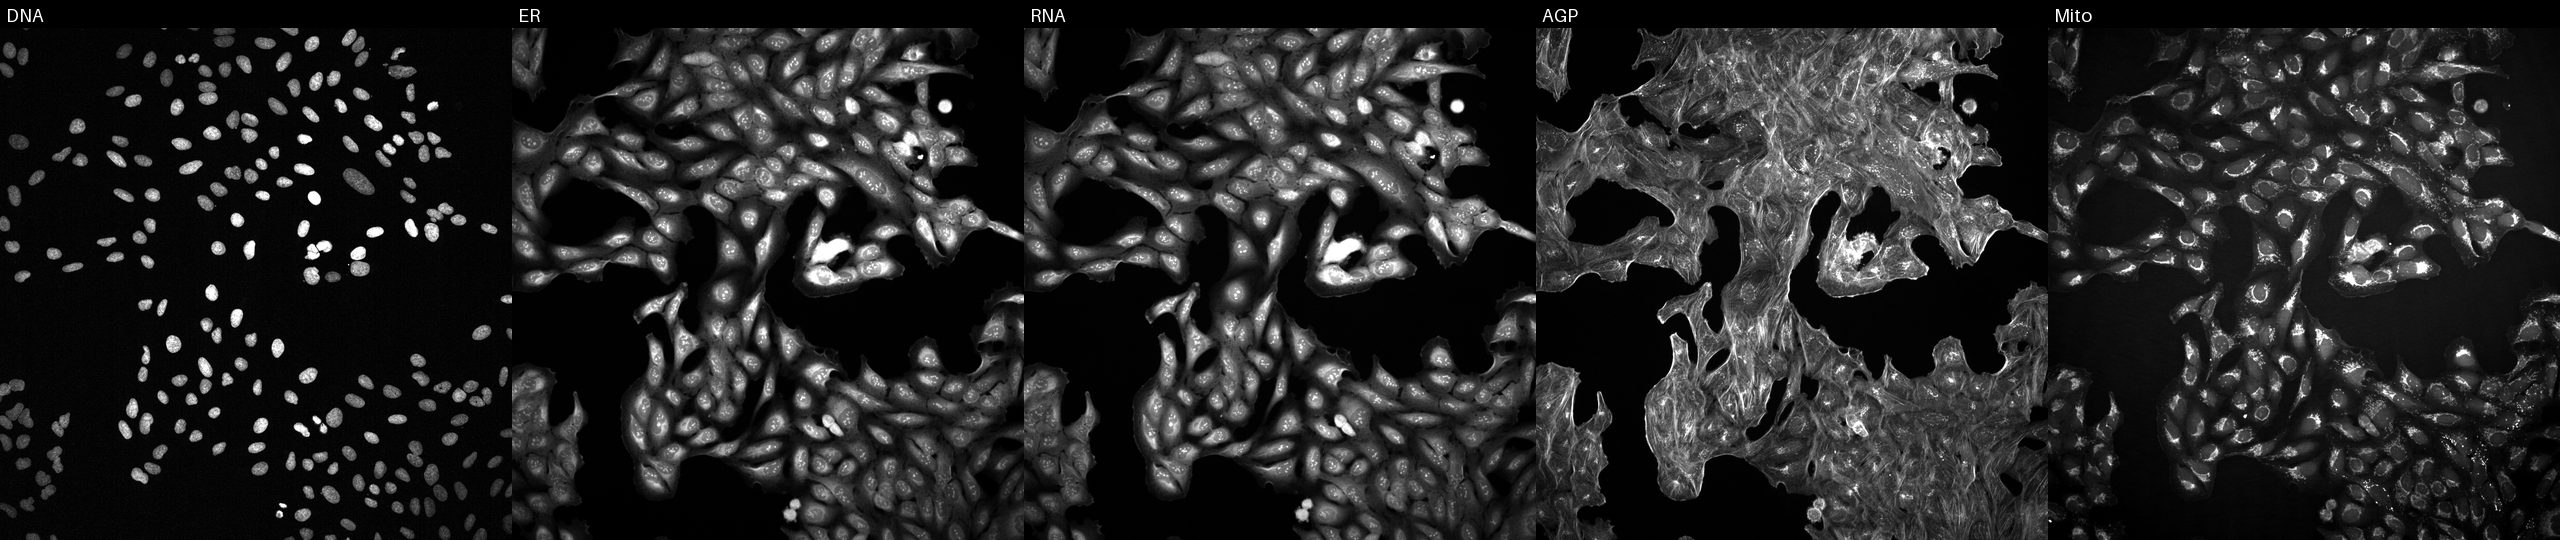
High-content fluorescence microscopy (Cell Painting). Cell line: U2OS. Perturbation: perturbed with a small-molecule compound. From left to right: DNA, ER, RNA, AGP, and Mito.